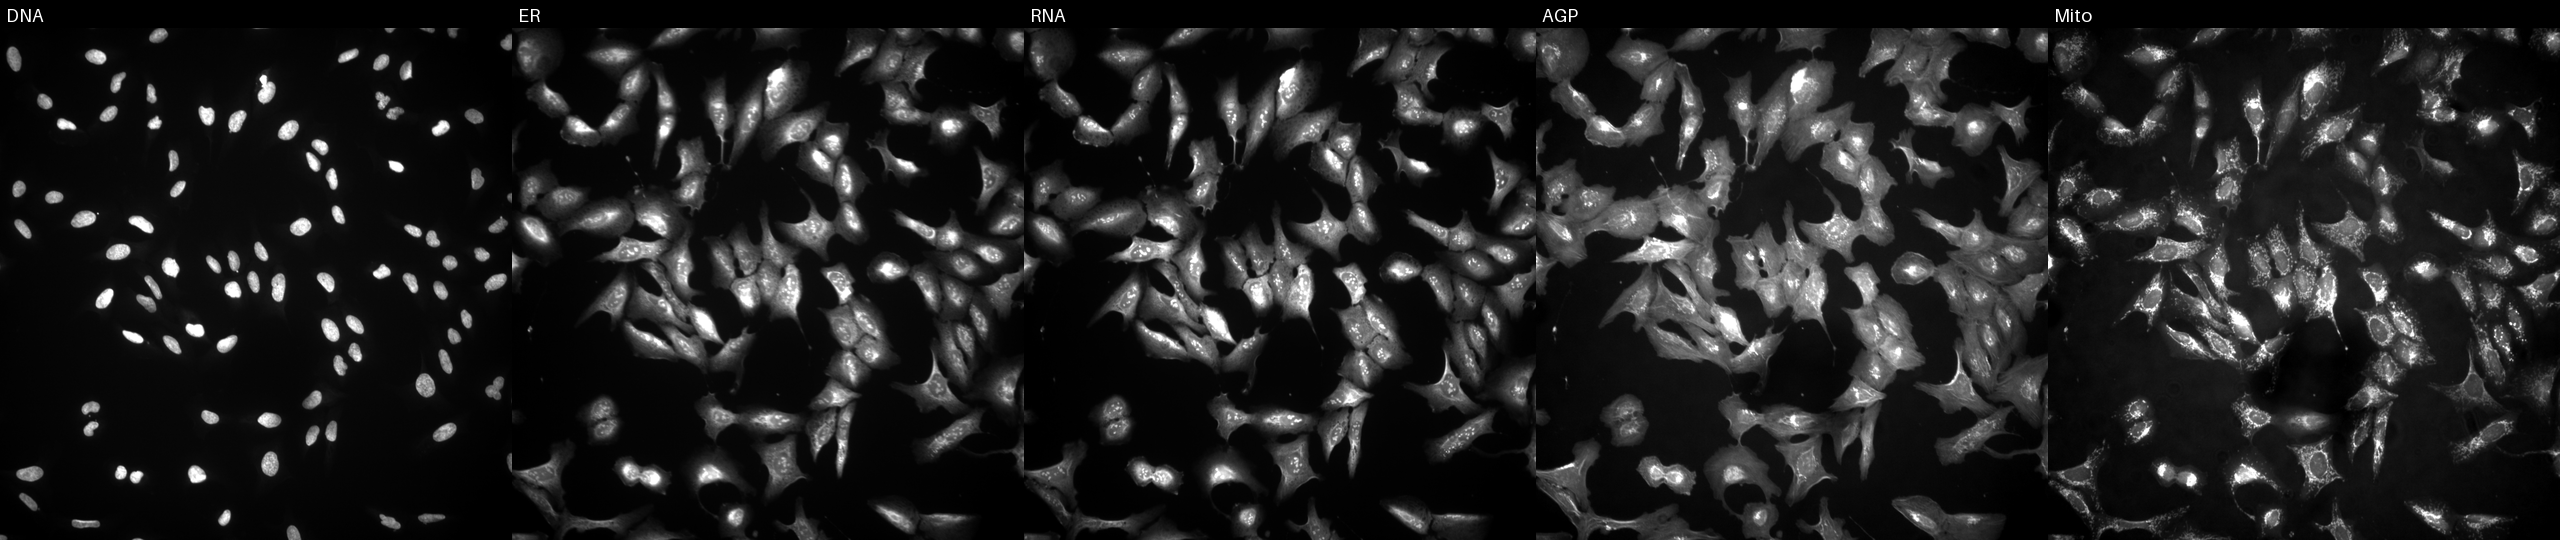
Five-channel Cell Painting image of U2OS cells with TMEM35A overexpressed (ORF). The five panels, left to right, show DNA, ER, RNA, AGP, and Mito.